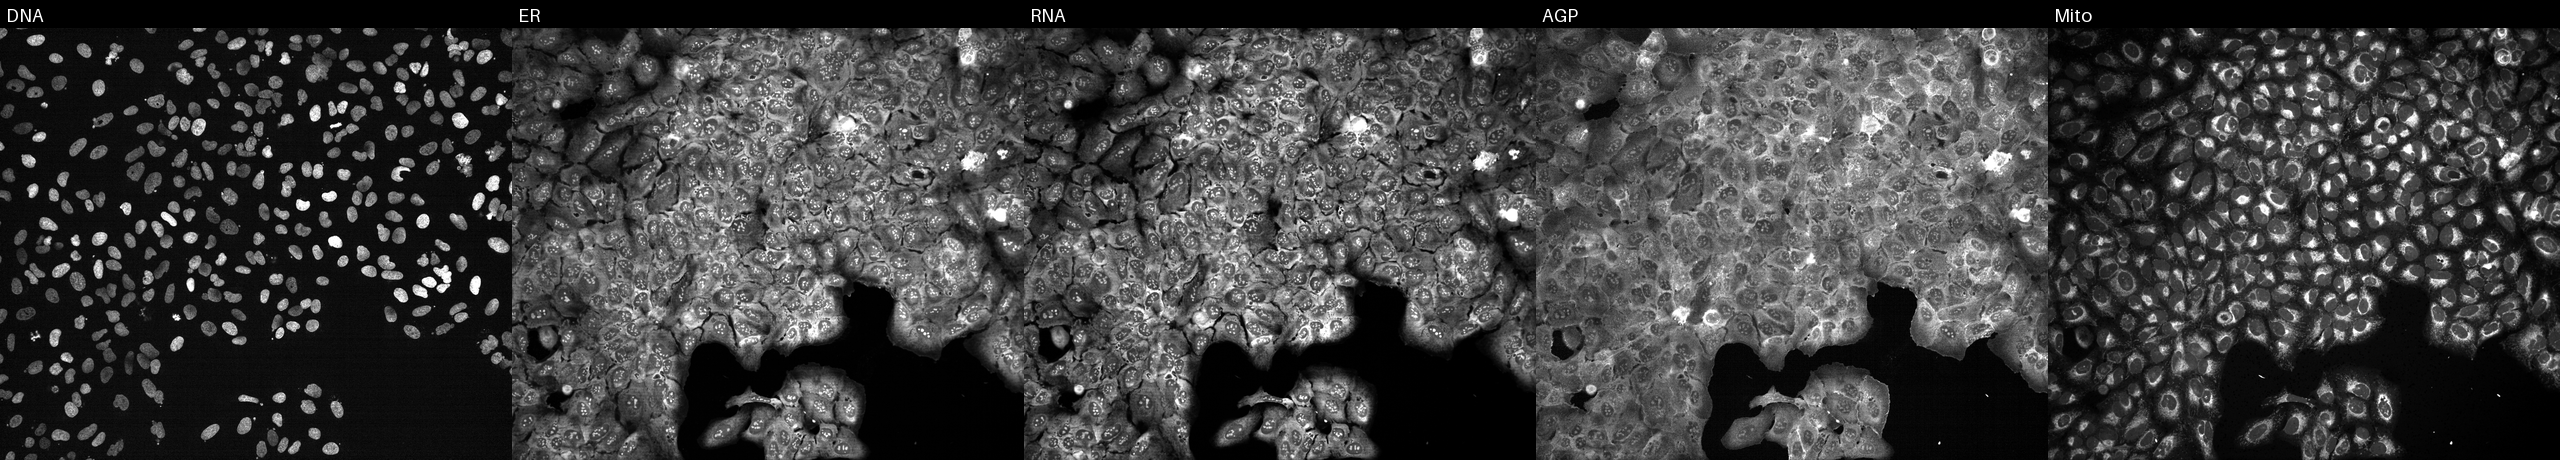
This image strip shows the five Cell Painting channels for a single field of U2OS cells CRISPR-edited to disrupt UGT2B7. The five panels, left to right, show DNA (nuclei); ER (endoplasmic reticulum); RNA (nucleoli and cytoplasmic RNA); AGP (actin cytoskeleton, Golgi, and plasma membrane); Mito (mitochondria).